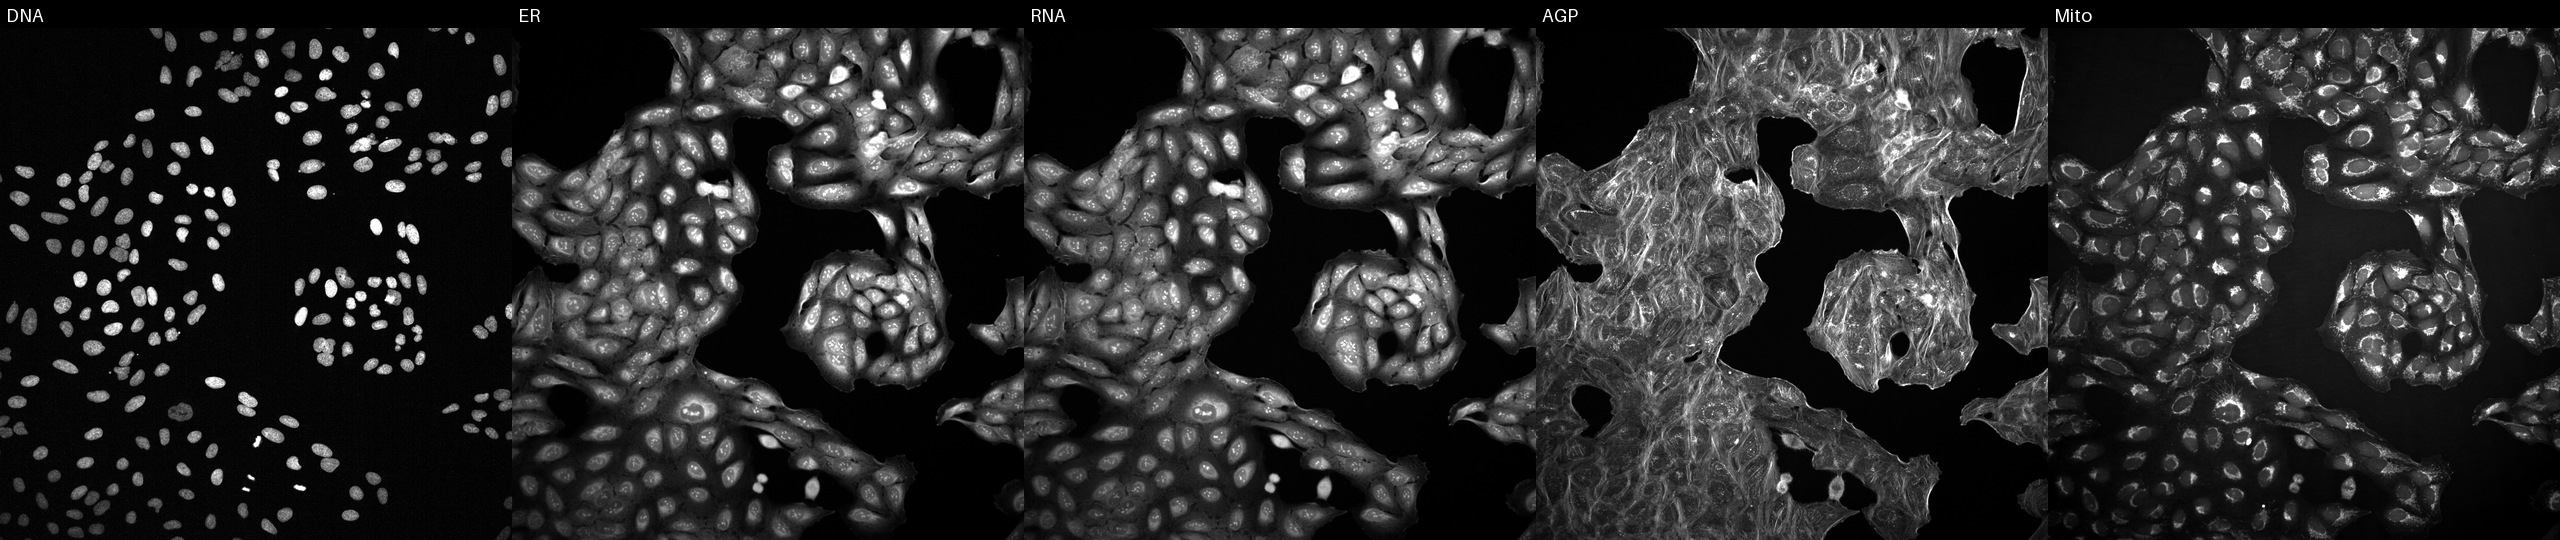
This image strip shows the five Cell Painting channels for a single field of U2OS cells treated with DMSO vehicle only (negative control) (JUMP id JCP2022_033924). Channels (left→right): DNA, ER, RNA, AGP, and Mito.